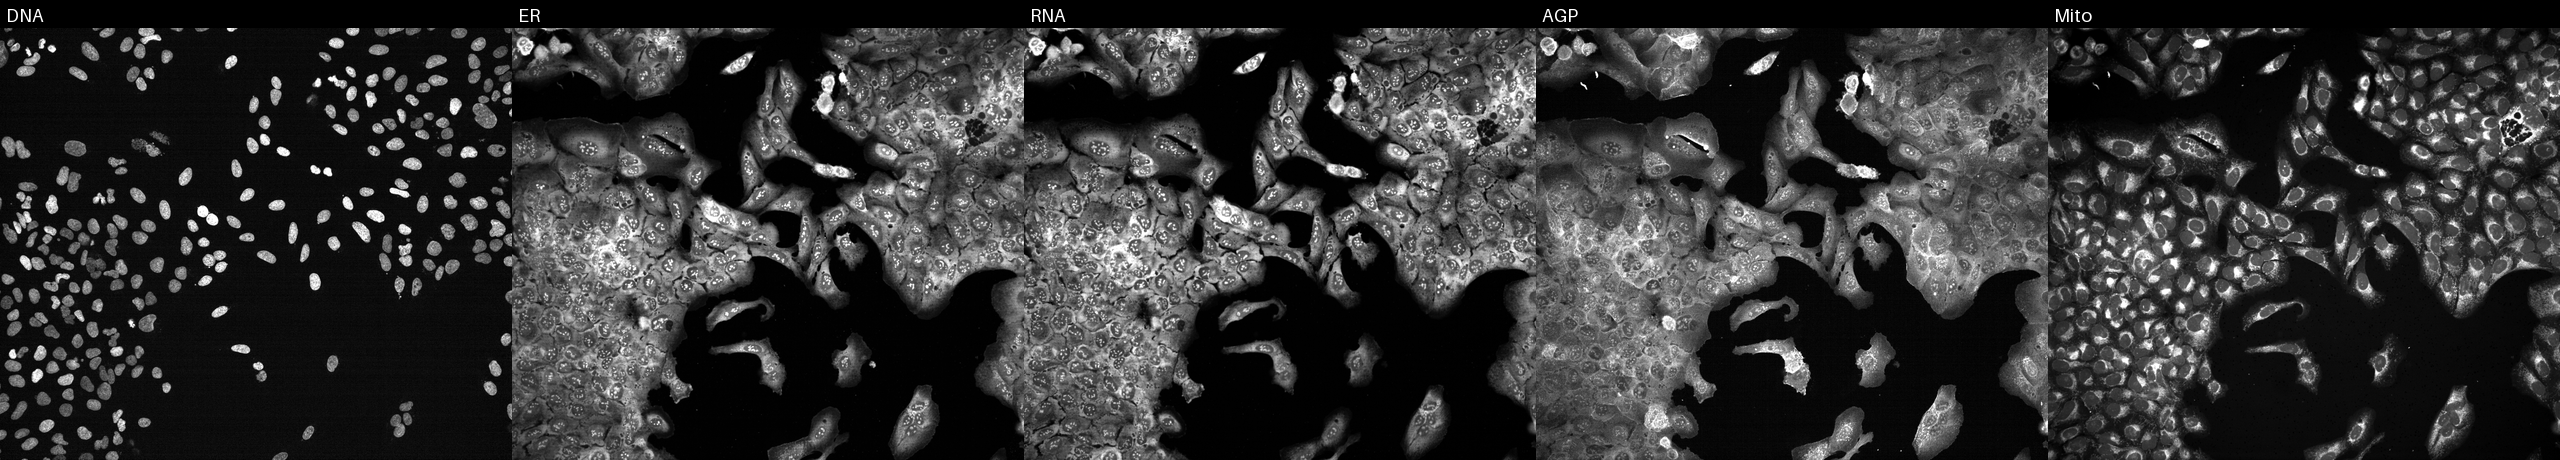
High-content fluorescence microscopy (Cell Painting). Cell line: U2OS. Perturbation: with FGD1 knocked out by CRISPR (JUMP id JCP2022_802374). Panels show, left to right, DNA, ER, RNA, AGP, and Mito. Source 13, plate CP-CC9-R4-04, well K13.